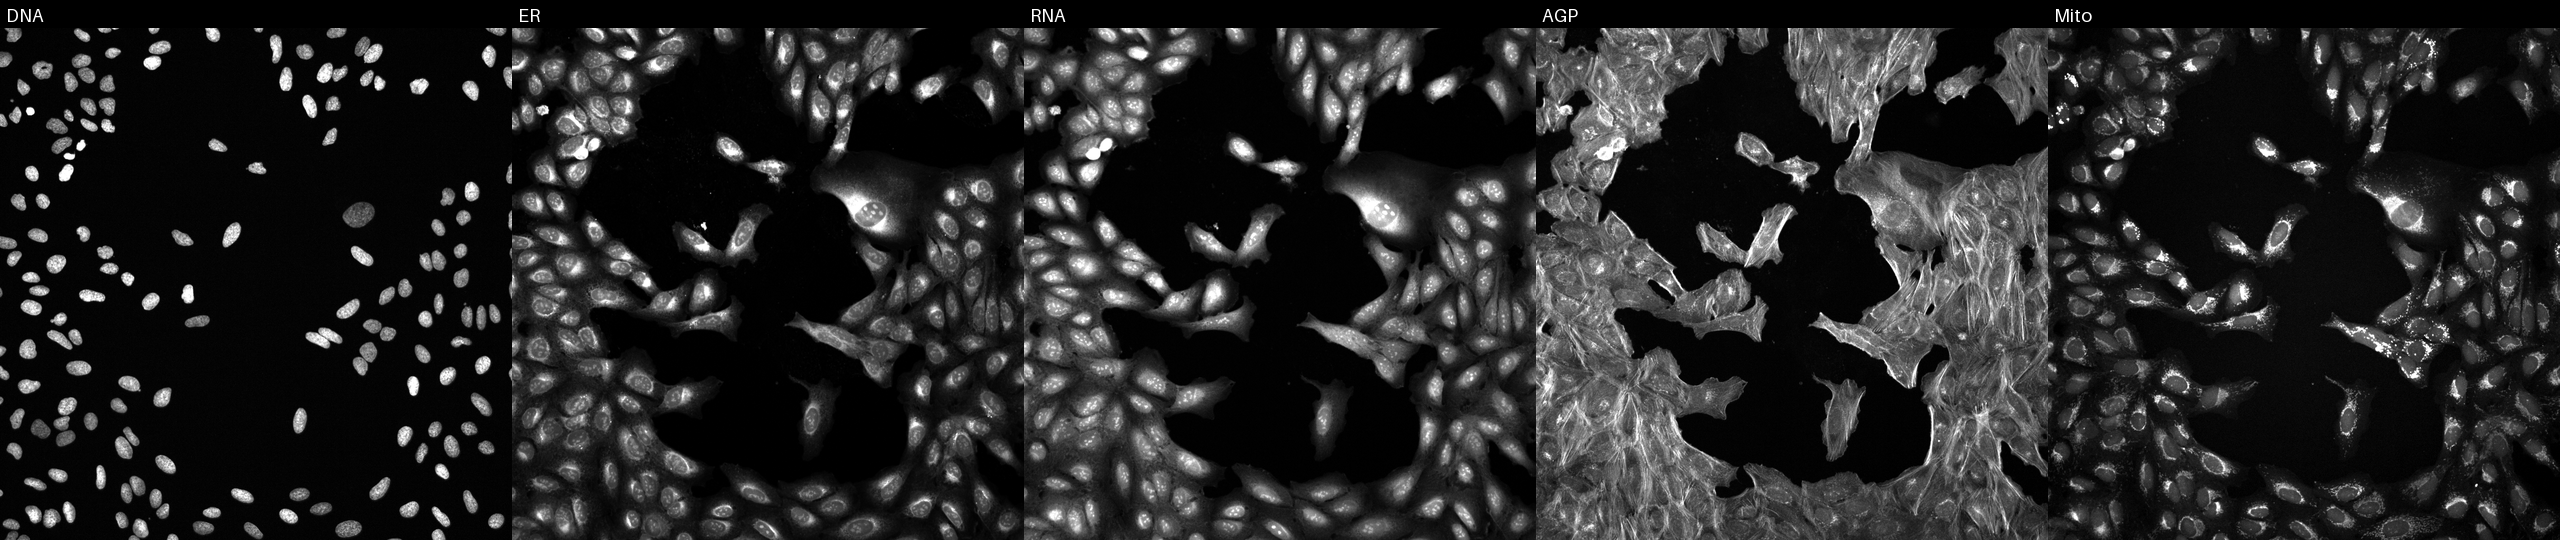
U2OS cells, Cell Painting assay, treated with a small-molecule compound (InChIKey HYUJRPMNOJFXJH-UHFFFAOYSA-N) (JUMP id JCP2022_033509). The five panels, left to right, show DNA, ER, RNA, AGP, and Mito. Each panel is percentile-stretched 16-bit fluorescence.